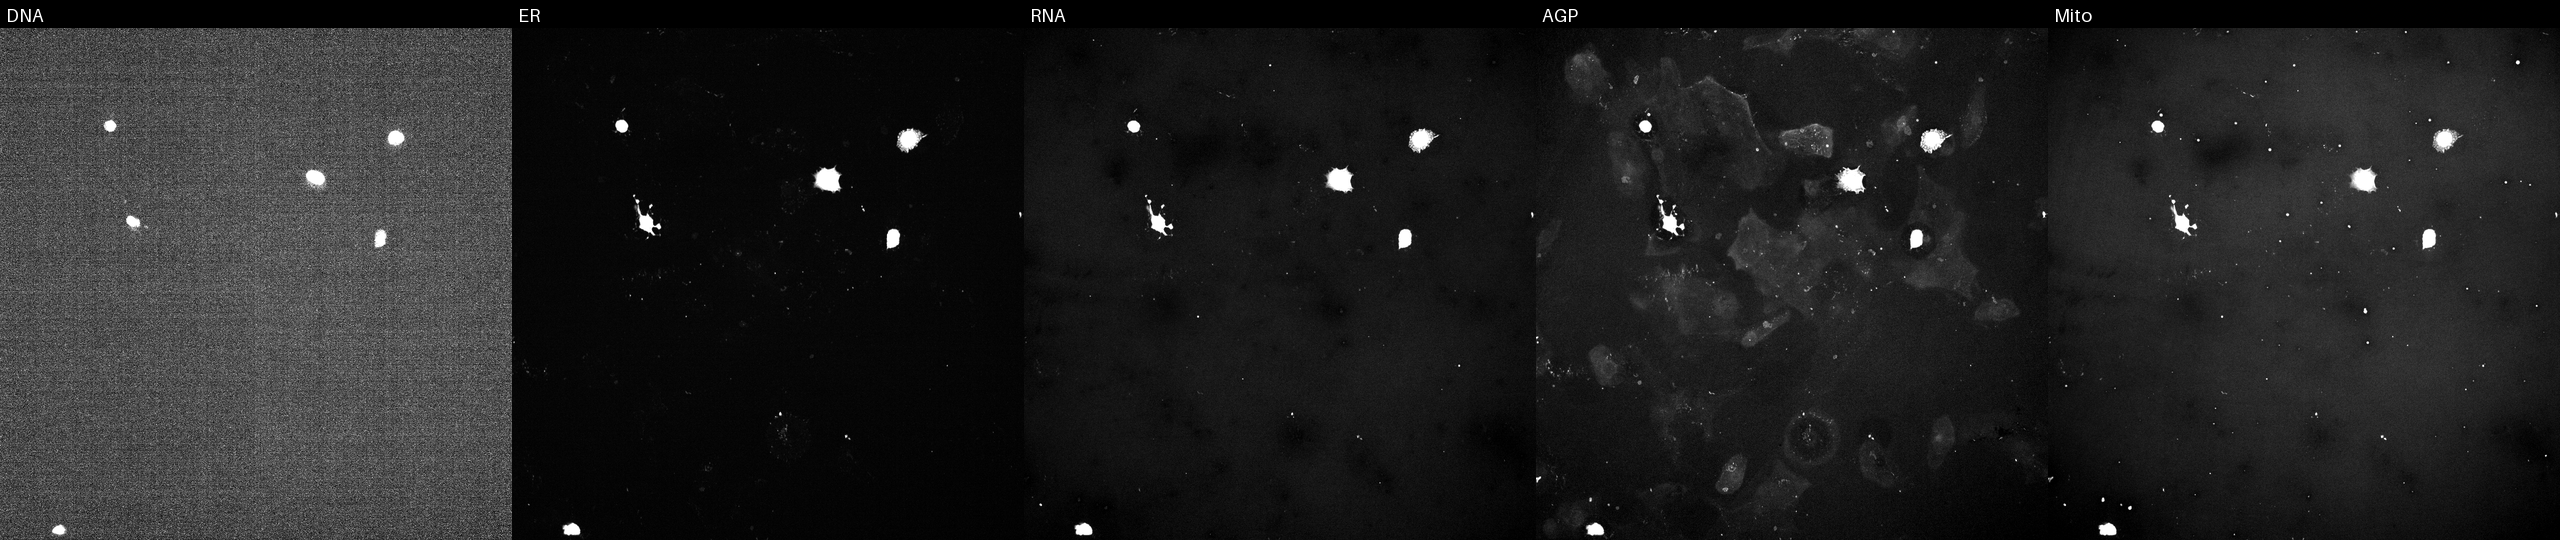
U2OS cells, Cell Painting assay, treated with a small-molecule compound (InChIKey XUZQTIZWMHMWOC-UHFFFAOYSA-N). Panels show, left to right, Hoechst 33342, concanavalin A, SYTO 14, phalloidin and WGA, MitoTracker. Each panel is percentile-stretched 16-bit fluorescence. Source 5, plate ACPJUM051, well K13.